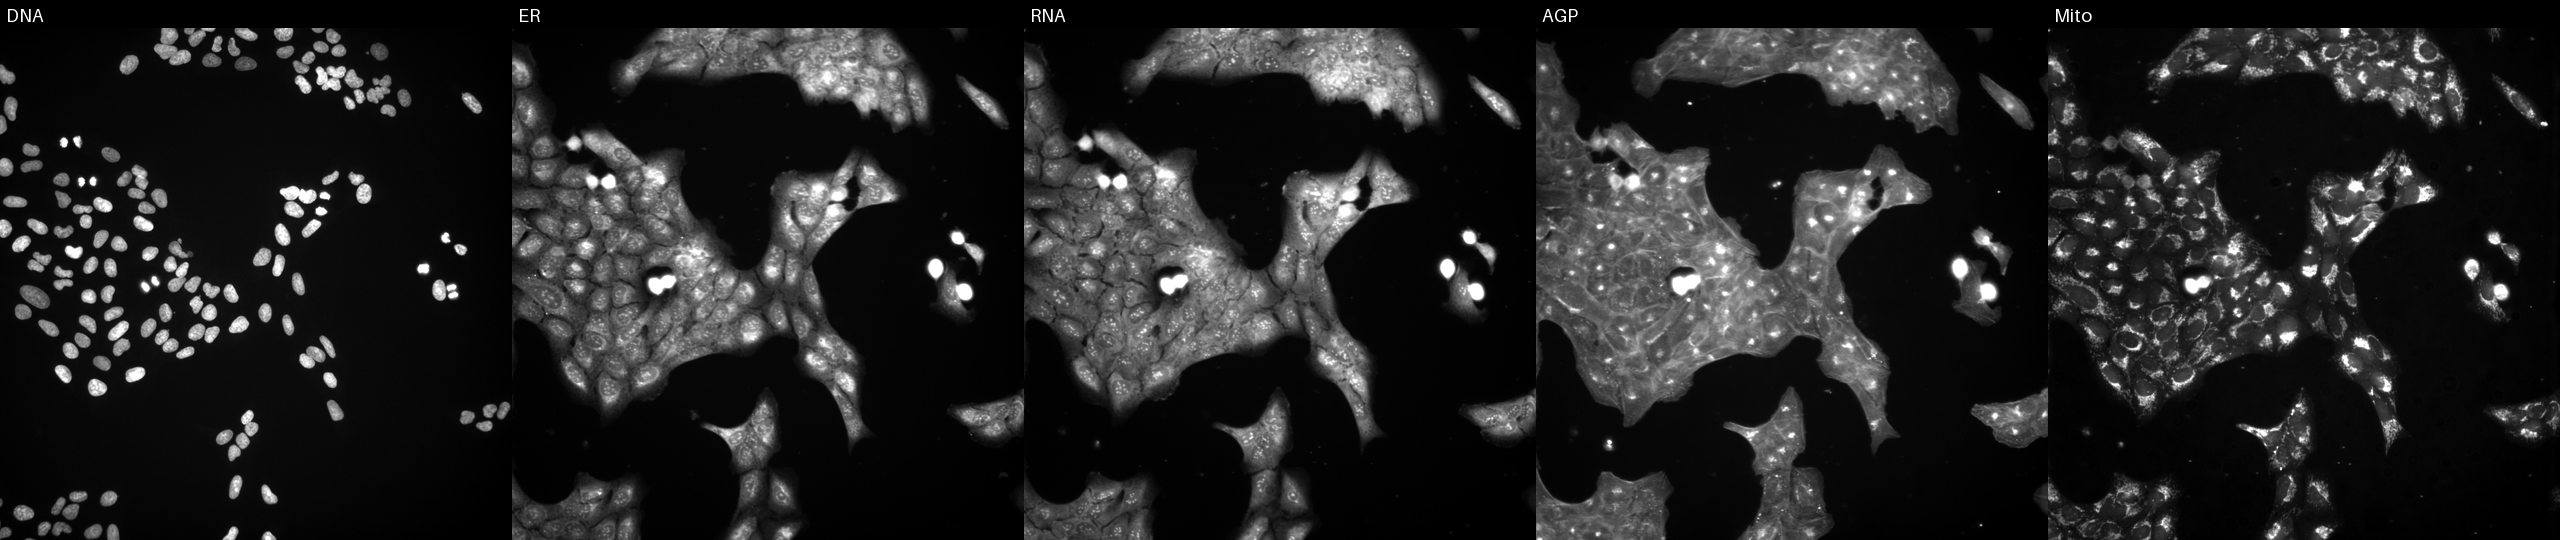
U2OS cells, Cell Painting assay, perturbed with a small-molecule compound (InChIKey YULUCECVQOCQFQ-UHFFFAOYSA-N). Panels show, left to right, DNA (nuclei); ER (endoplasmic reticulum); RNA (nucleoli and cytoplasmic RNA); AGP (actin cytoskeleton, Golgi, and plasma membrane); Mito (mitochondria). Each panel is percentile-stretched 16-bit fluorescence. Source 3, plate JCPQC052, well I14.